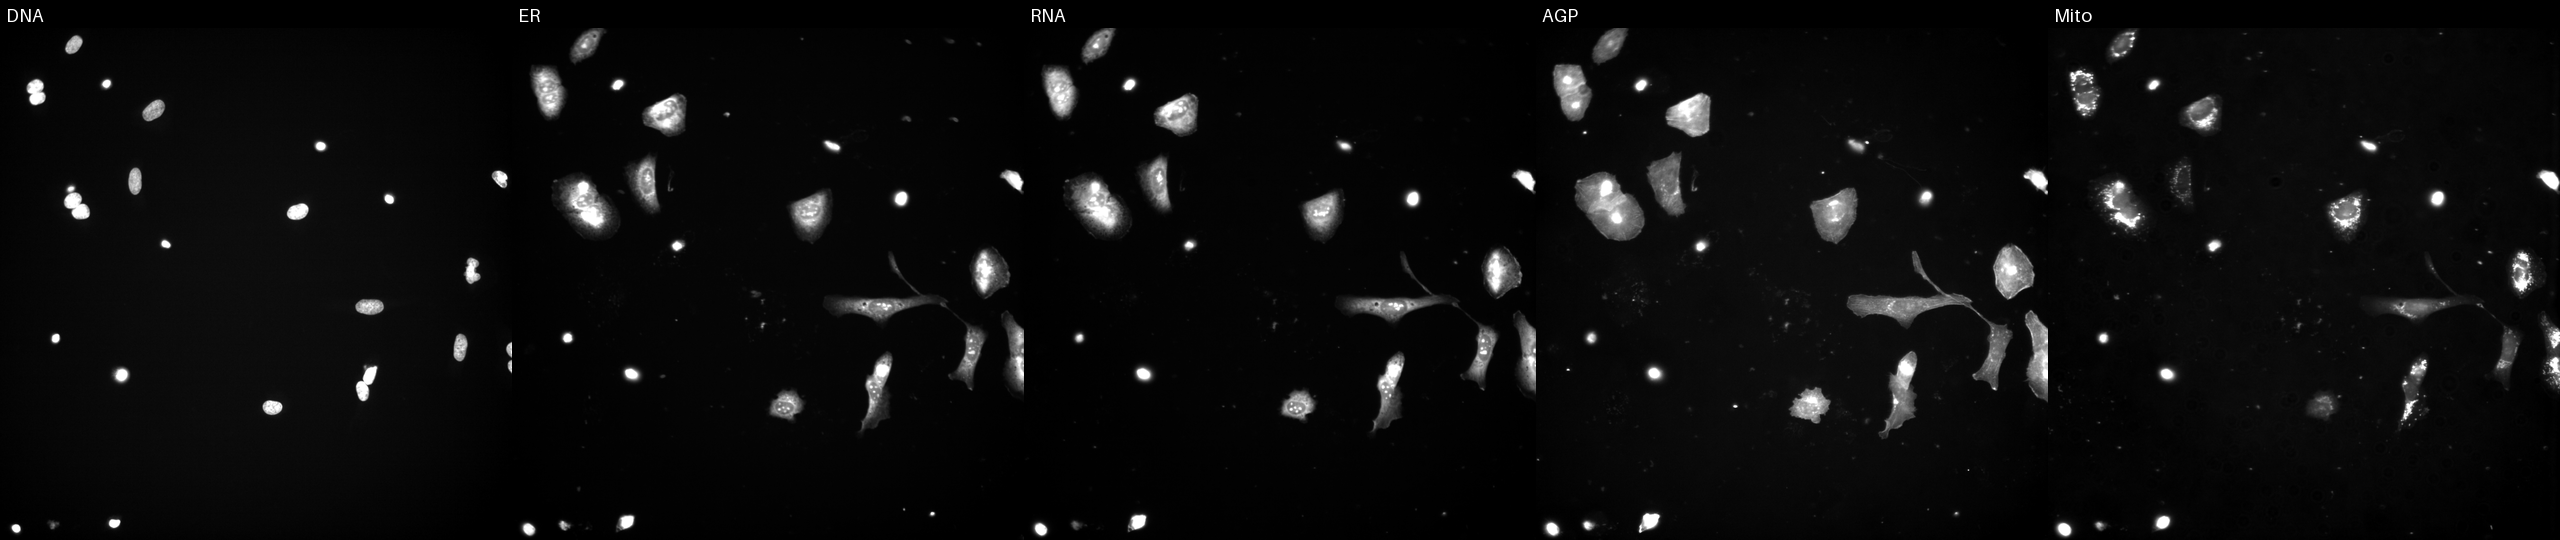
High-content fluorescence microscopy (Cell Painting). Cell line: U2OS. Perturbation: treated with a small-molecule compound (InChIKey NQQBNZBOOHHVQP-UHFFFAOYSA-N) (JUMP id JCP2022_060734). Panels show, left to right, DNA (nuclei); ER (endoplasmic reticulum); RNA (nucleoli and cytoplasmic RNA); AGP (actin cytoskeleton, Golgi, and plasma membrane); Mito (mitochondria).